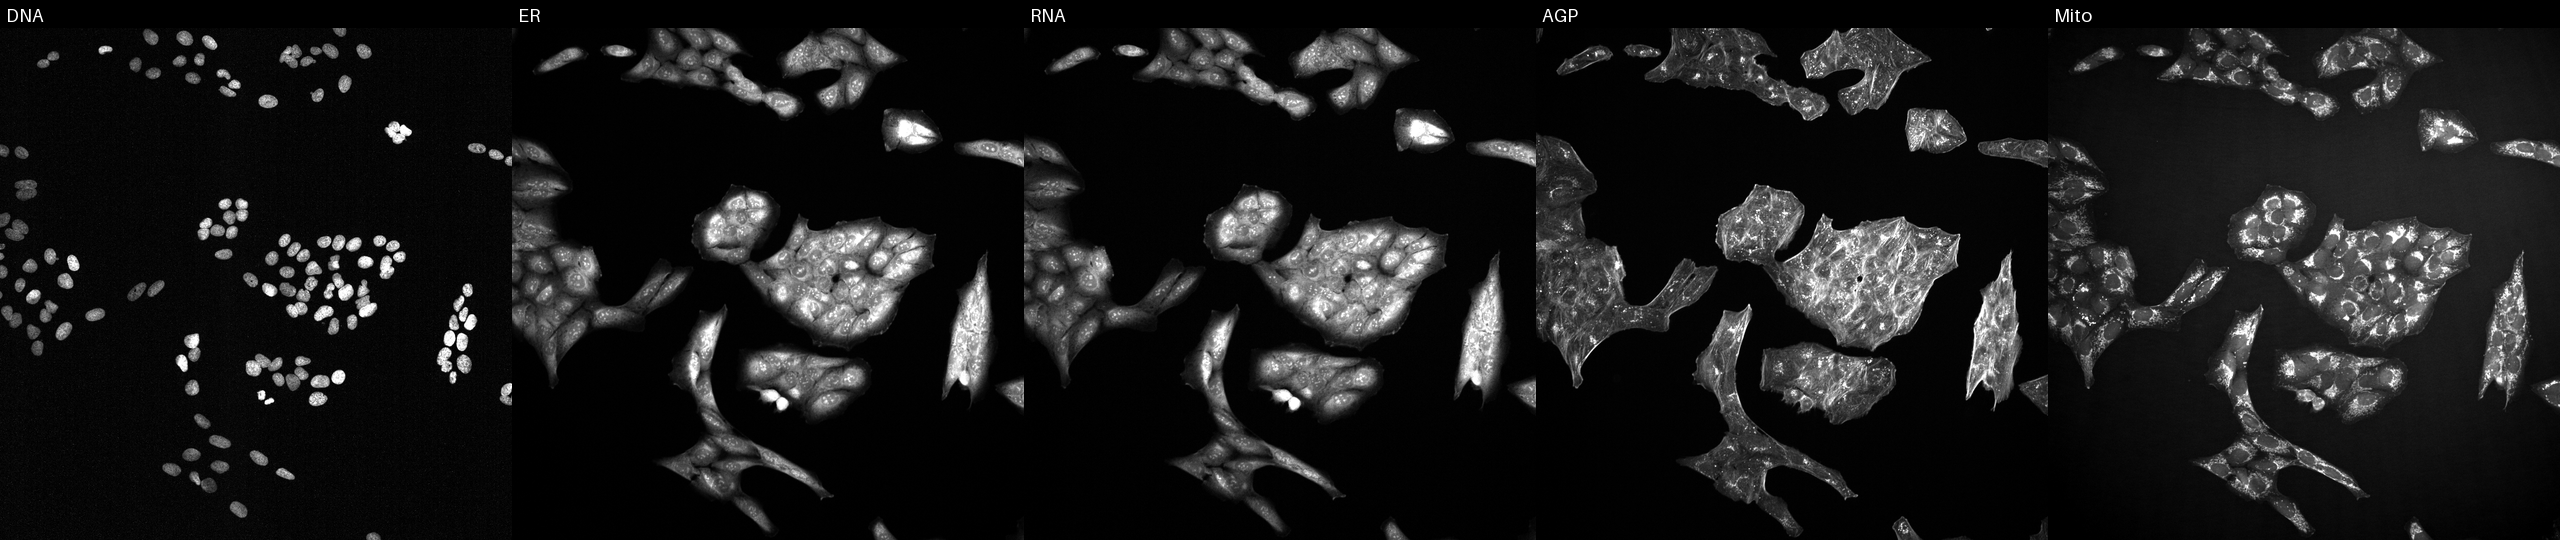
Five-channel Cell Painting image of U2OS cells exposed to a small-molecule compound (InChIKey ZJMDTBBCNMGFMS-UHFFFAOYSA-N) (JUMP id JCP2022_113710). From left to right: DNA (nuclei); ER (endoplasmic reticulum); RNA (nucleoli and cytoplasmic RNA); AGP (actin cytoskeleton, Golgi, and plasma membrane); Mito (mitochondria).